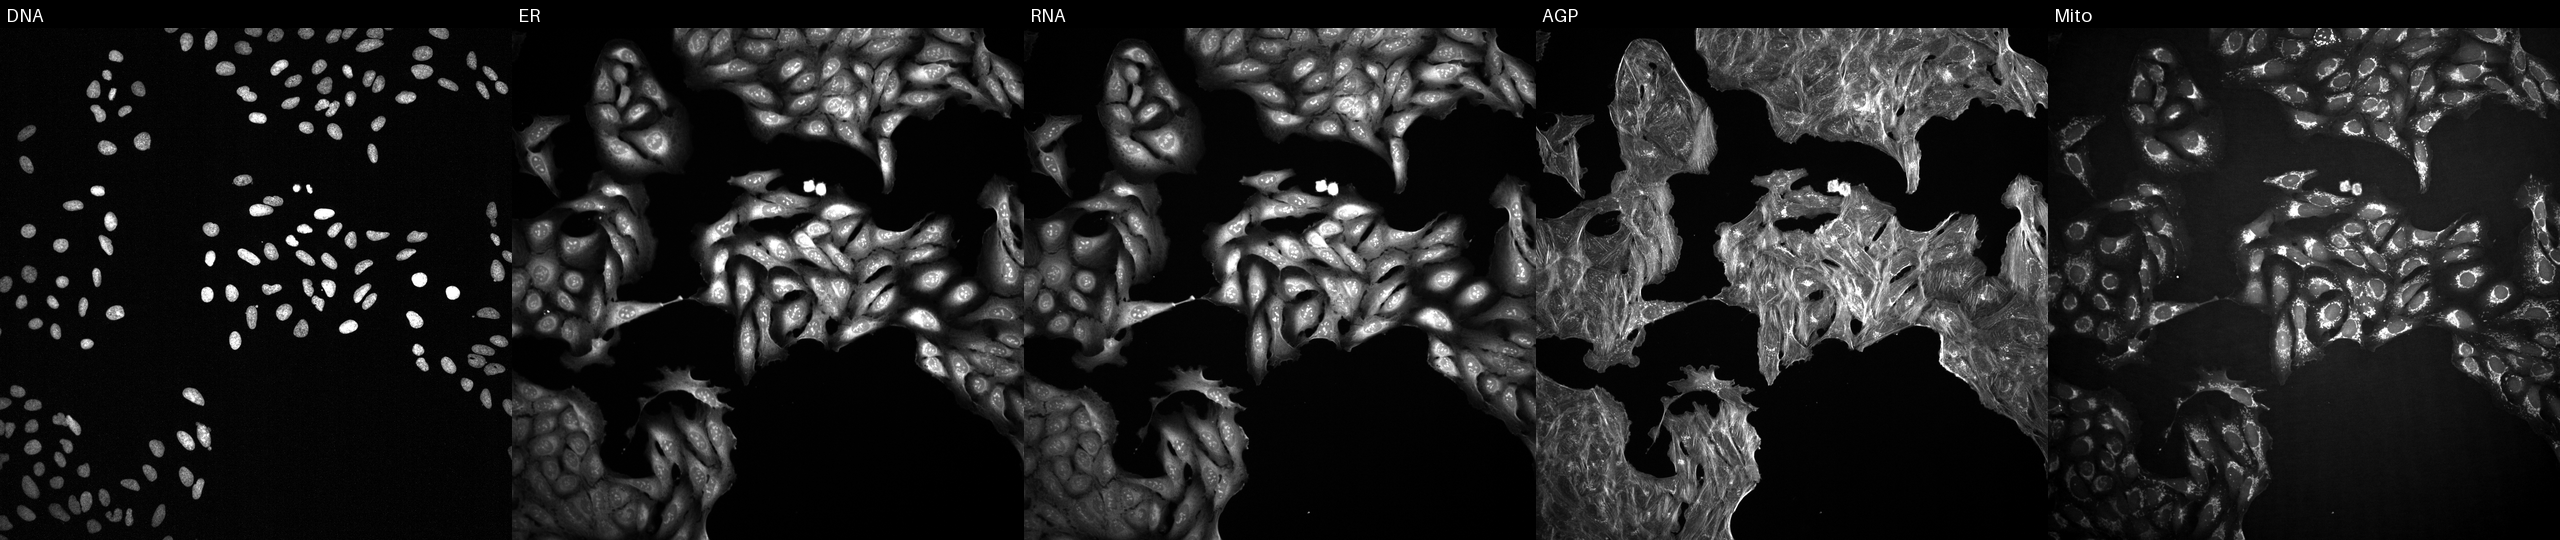
JUMP Cell Painting — COMPOUND plate. U2OS cells treated with a small-molecule compound. Channels (left→right): DNA, ER, RNA, AGP, and Mito. Source 2, plate 1053601763, well F03.